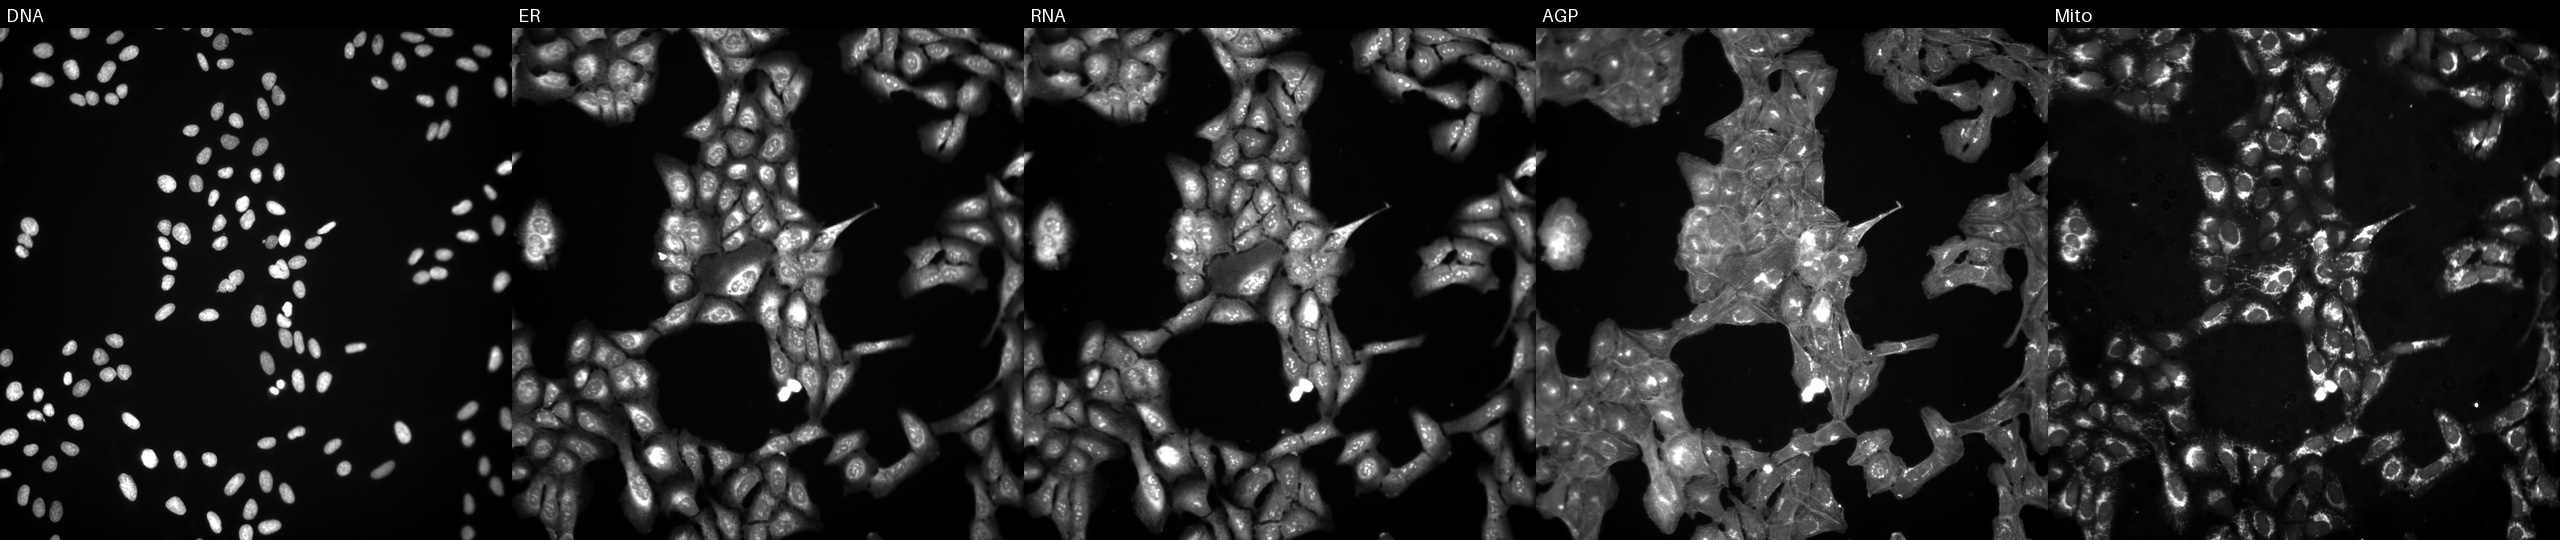
U2OS cells, Cell Painting assay, exposed to the positive-control compound TC-S-7004. Channels (left→right): DNA, ER, RNA, AGP, and Mito. Each panel is percentile-stretched 16-bit fluorescence.